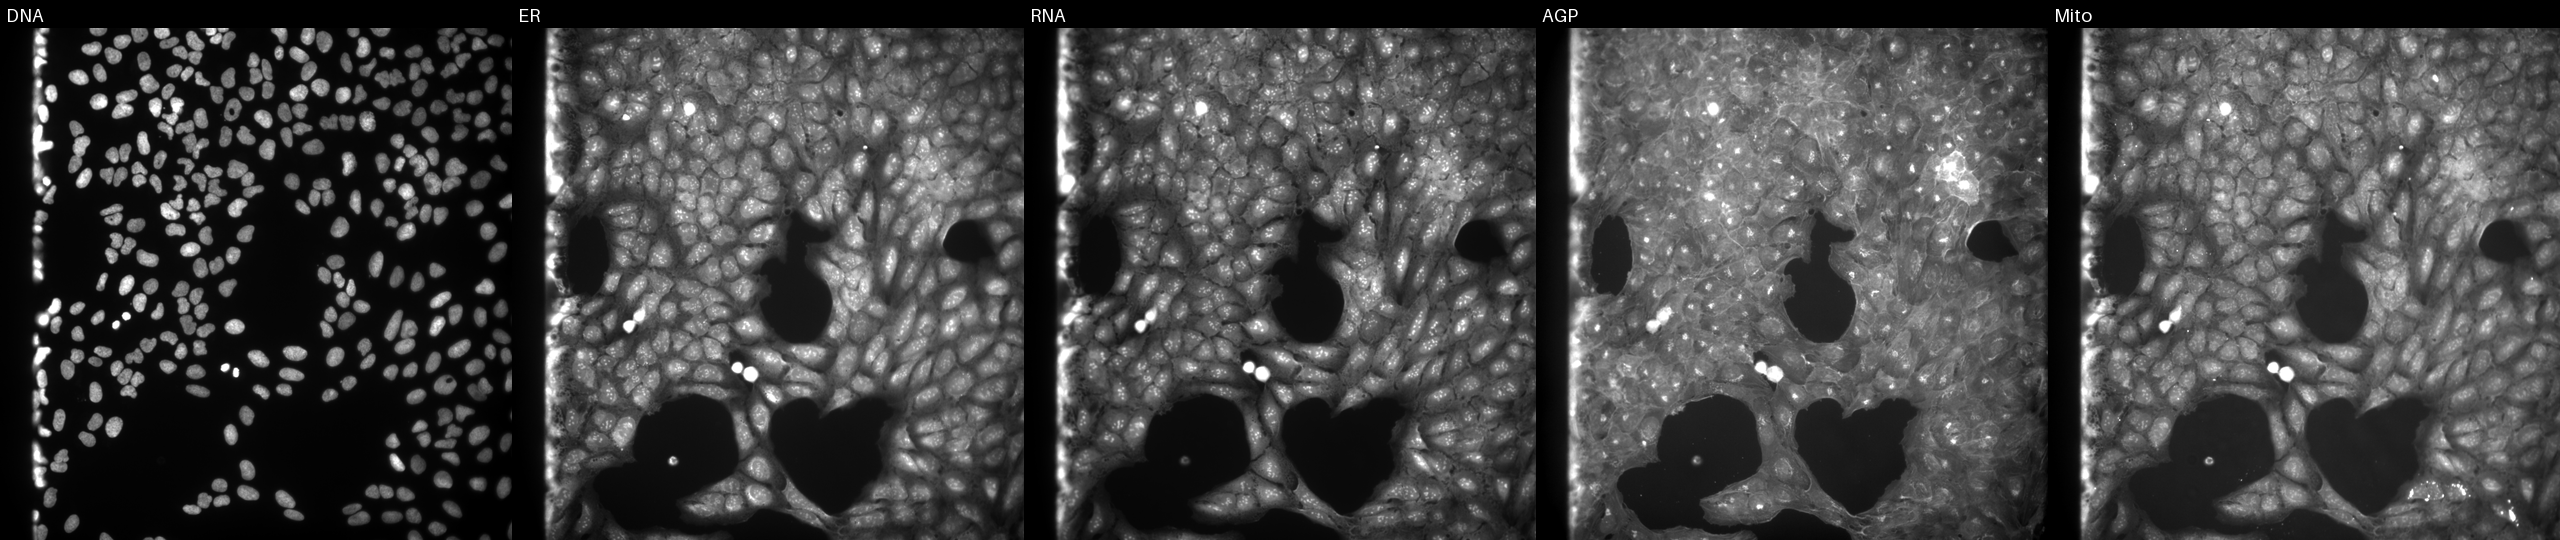
U2OS cells, Cell Painting assay, perturbed with a small-molecule compound (InChIKey HNSGJTOGBSRVGW-UHFFFAOYSA-N). From left to right: DNA (nuclei); ER (endoplasmic reticulum); RNA (nucleoli and cytoplasmic RNA); AGP (actin cytoskeleton, Golgi, and plasma membrane); Mito (mitochondria). Each panel is percentile-stretched 16-bit fluorescence.